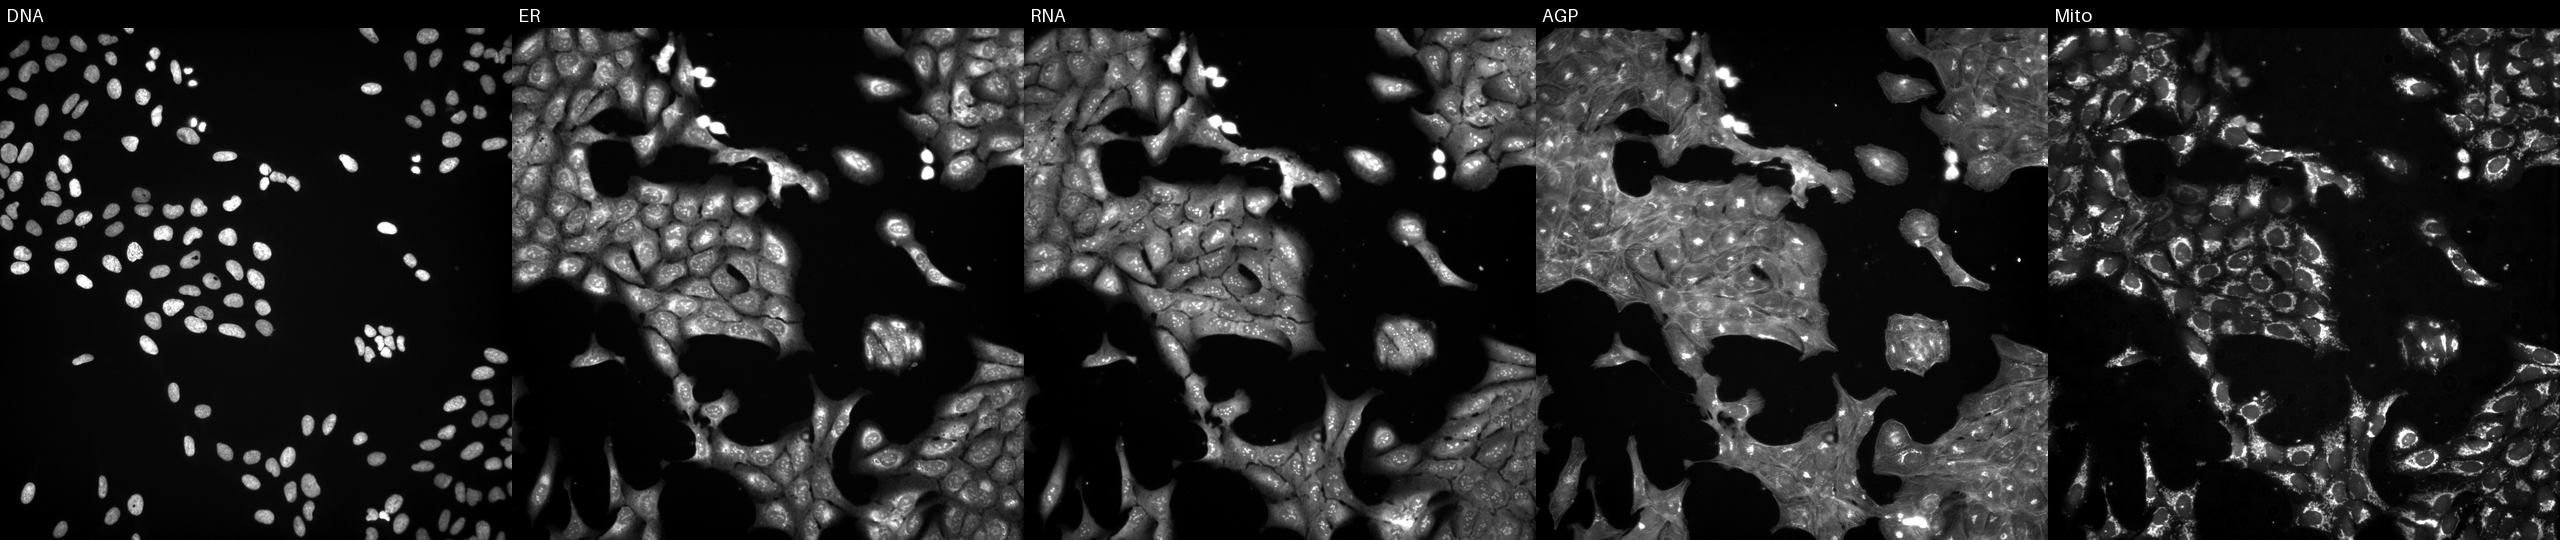
This image strip shows the five Cell Painting channels for a single field of U2OS cells perturbed with a small-molecule compound (InChIKey HIEBUDJHJYAXFV-UHFFFAOYSA-N). From left to right: Hoechst 33342, concanavalin A, SYTO 14, phalloidin and WGA, MitoTracker. Source 3, plate BR5867a3, well N07.